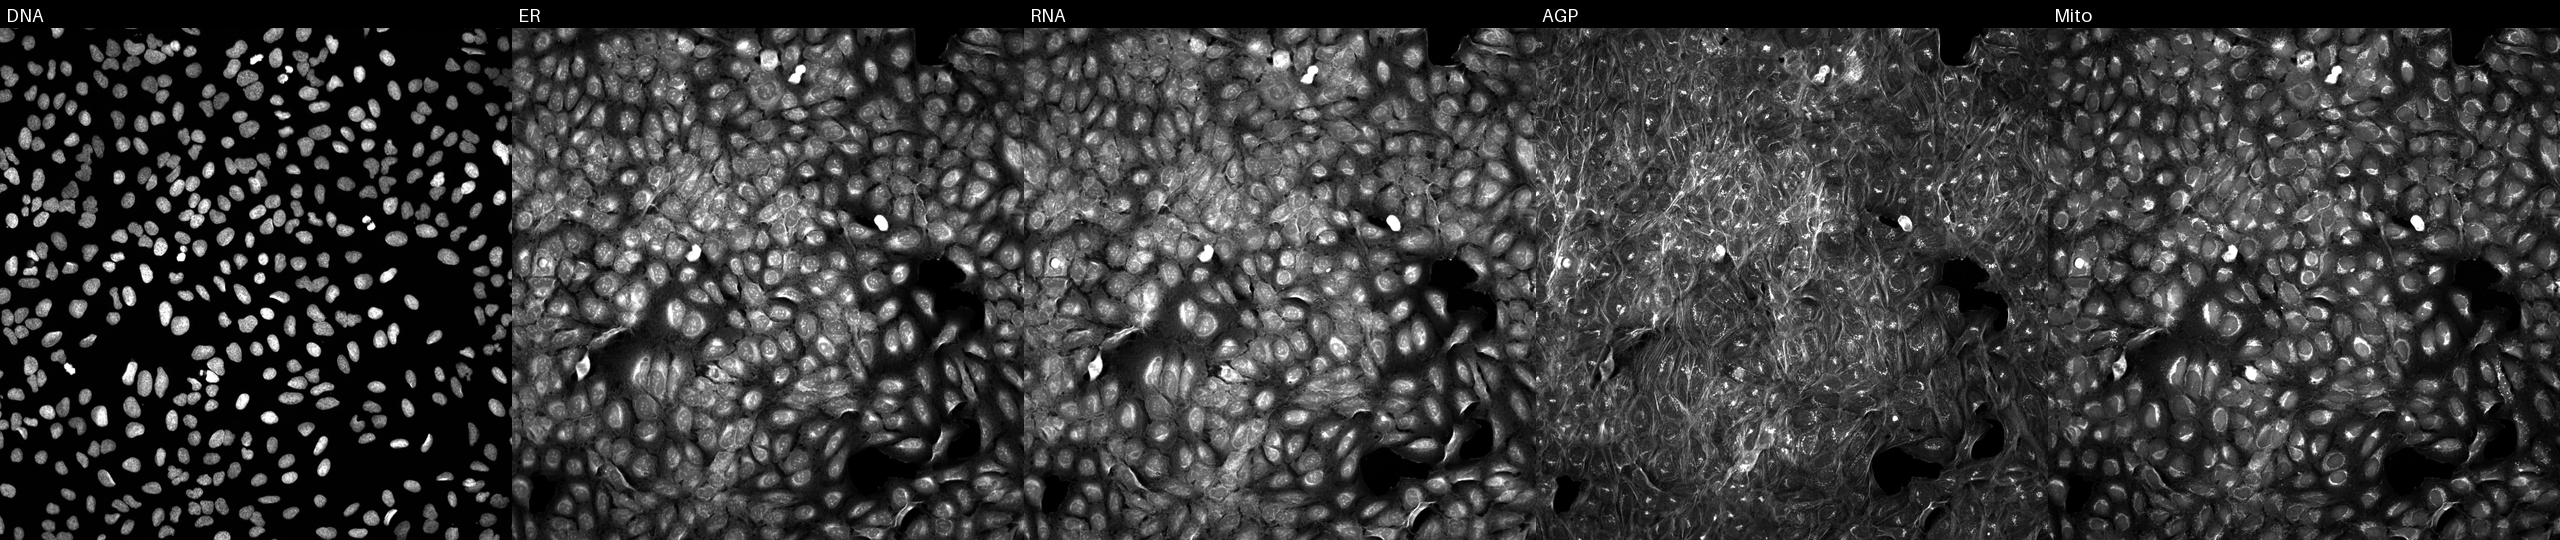
Five-channel Cell Painting image of U2OS cells perturbed with a small-molecule compound (InChIKey SQJBHJVTSUJPQY-UHFFFAOYSA-N). Channels (left→right): Hoechst 33342, concanavalin A, SYTO 14, phalloidin and WGA, MitoTracker.